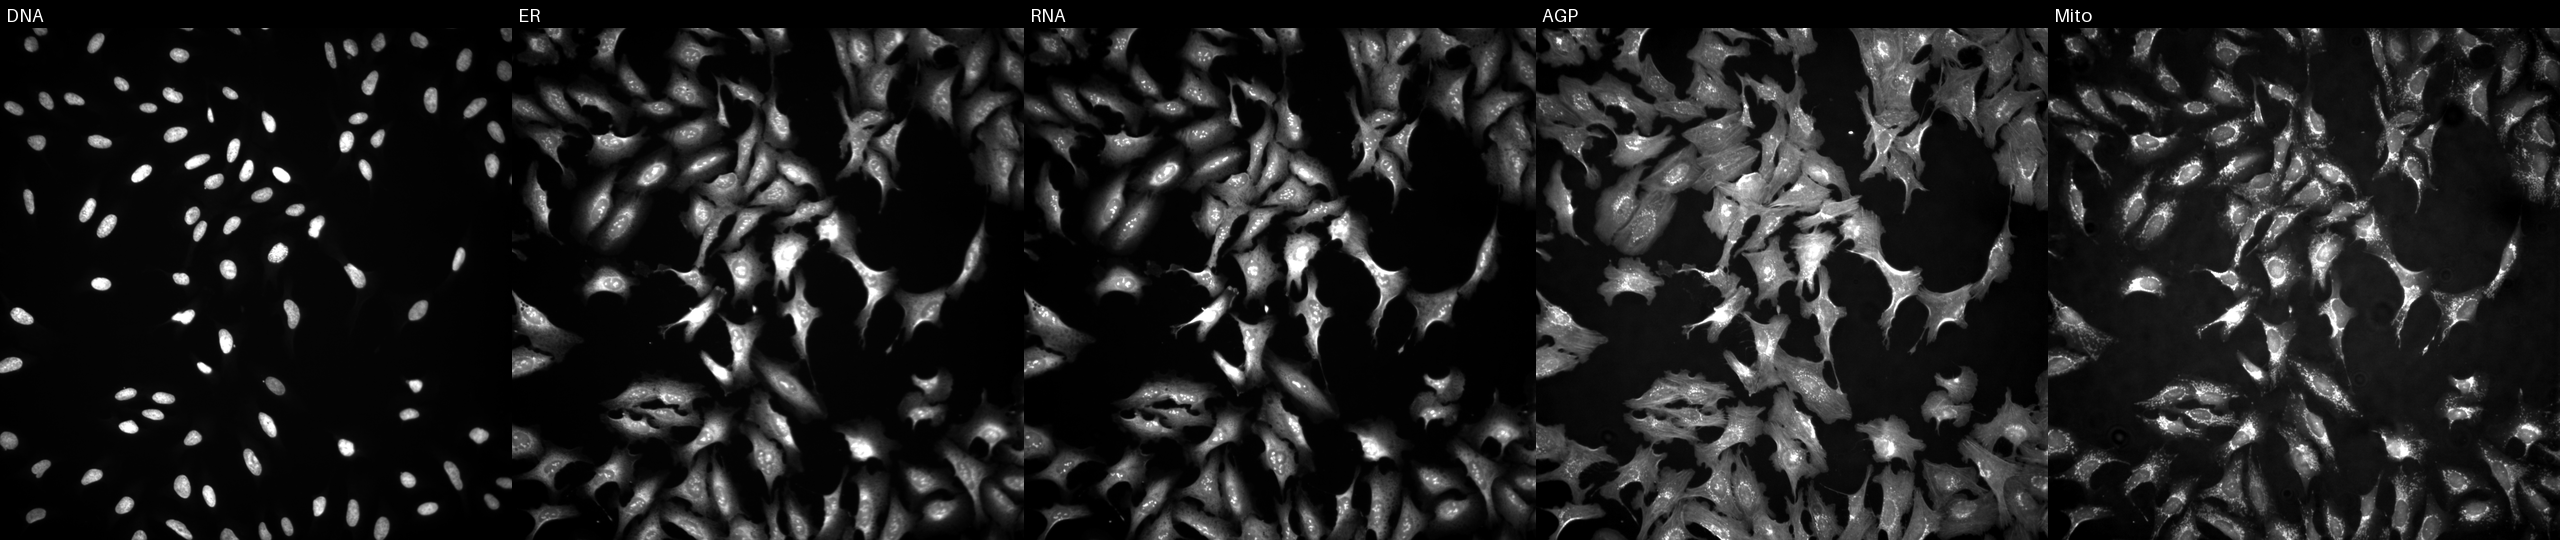
Five-channel Cell Painting image of U2OS cells transduced with an ORF construct for EPHA8 (JUMP id JCP2022_905772). Panels show, left to right, DNA, ER, RNA, AGP, and Mito.